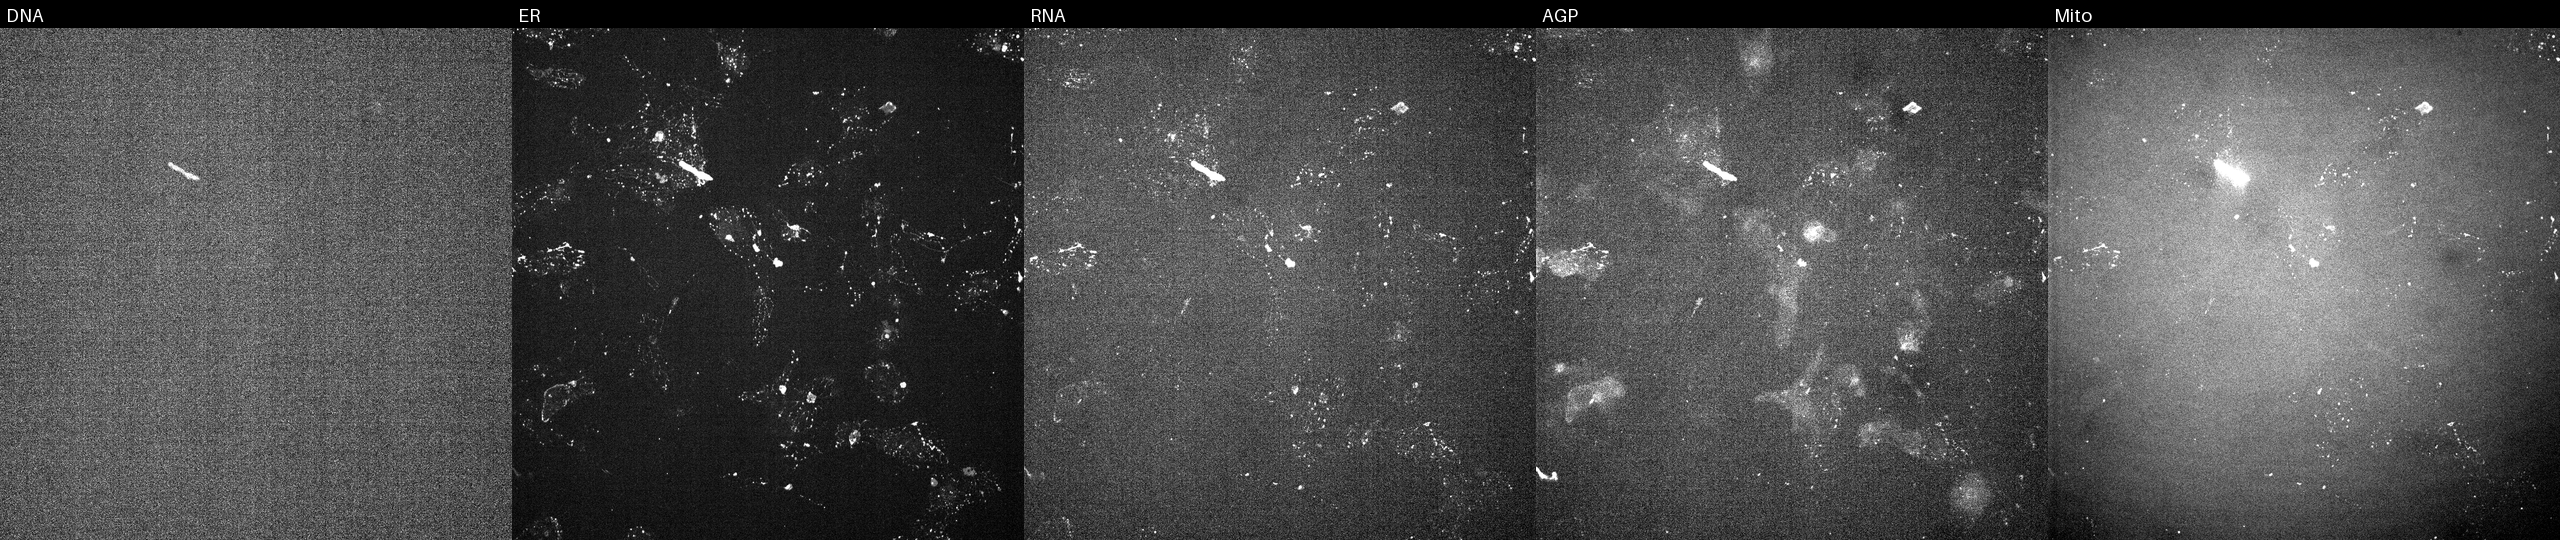
From left to right: Hoechst 33342, concanavalin A, SYTO 14, phalloidin and WGA, MitoTracker. U2OS osteosarcoma cells treated with a small-molecule compound (InChIKey RXWNCPJZOCPEPQ-UHFFFAOYSA-N) [SMILES: COc1ccc(CC(N)C(=O)NC2C(CO)OC(n3cnc4c(N(C)C)ncnc43)C2O)cc1] (JUMP id JCP2022_081430). Cell Painting assay, JUMP-CP dataset. Source 6, plate 110000294901, well G10.